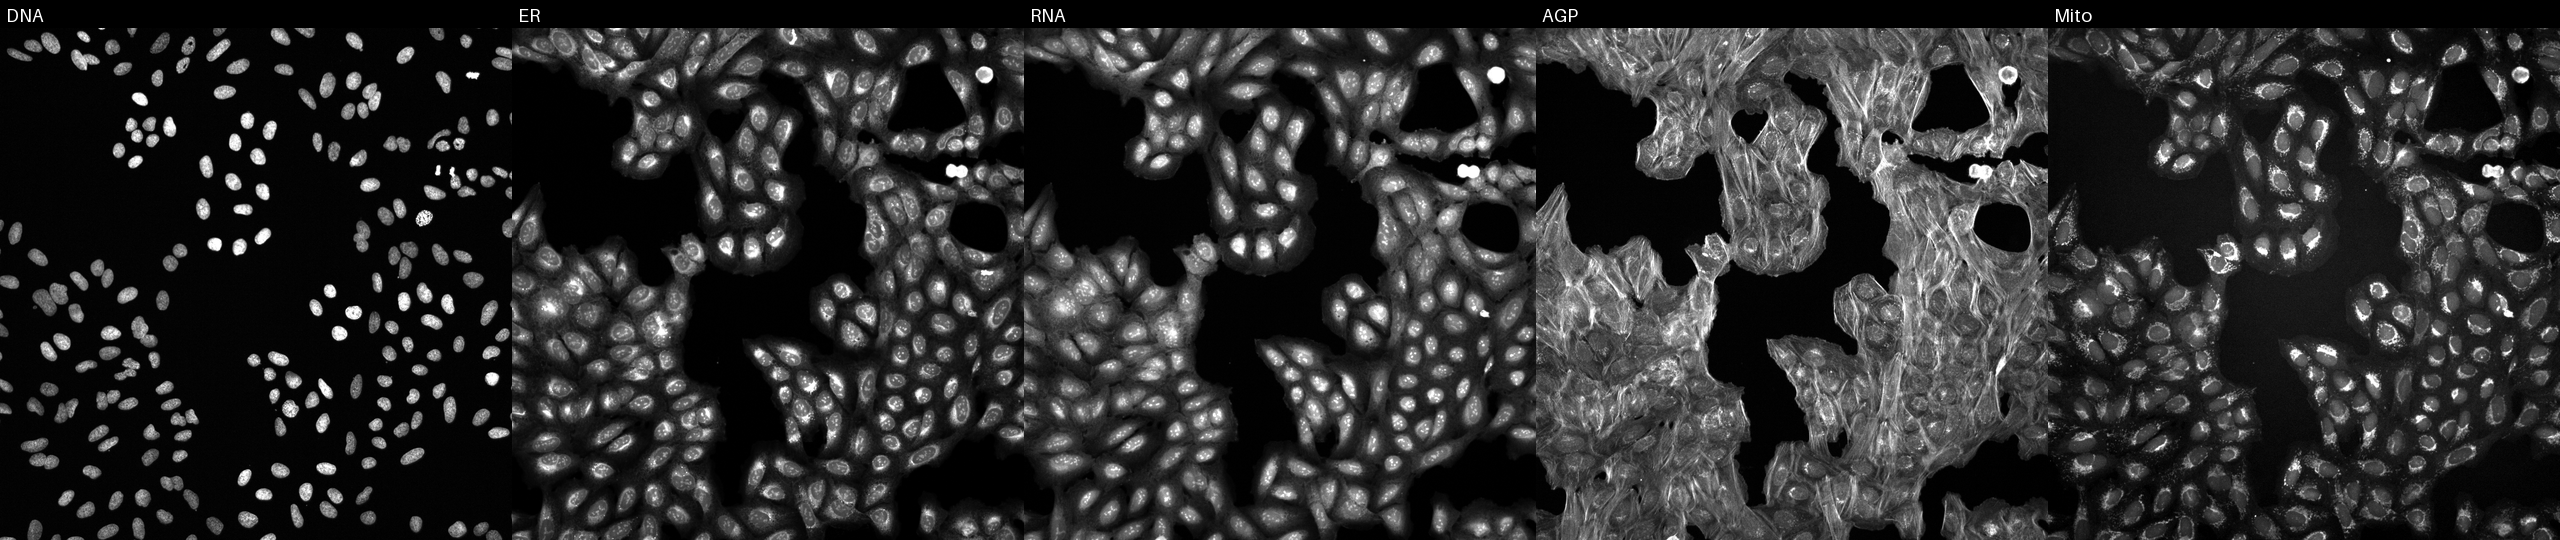
Channels (left→right): DNA (nuclei); ER (endoplasmic reticulum); RNA (nucleoli and cytoplasmic RNA); AGP (actin cytoskeleton, Golgi, and plasma membrane); Mito (mitochondria). U2OS osteosarcoma cells treated with DMSO vehicle only (negative control). Cell Painting assay, JUMP-CP dataset.